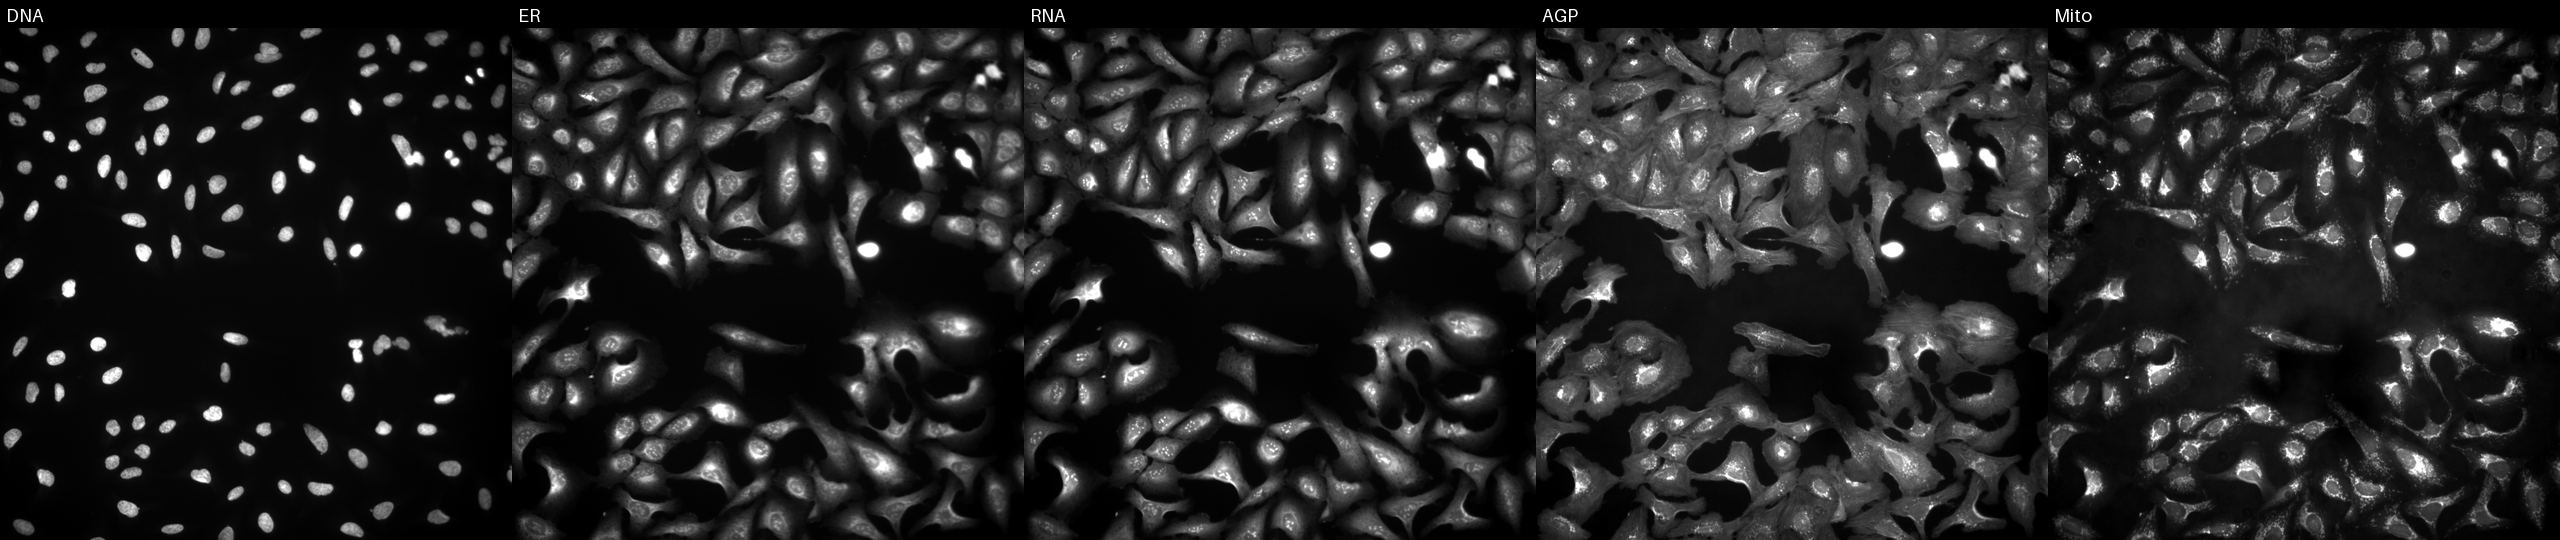
U2OS cells, Cell Painting assay, overexpressing RBSN via ORF transduction (JUMP id JCP2022_903690). Panels show, left to right, DNA, ER, RNA, AGP, and Mito. Each panel is percentile-stretched 16-bit fluorescence.